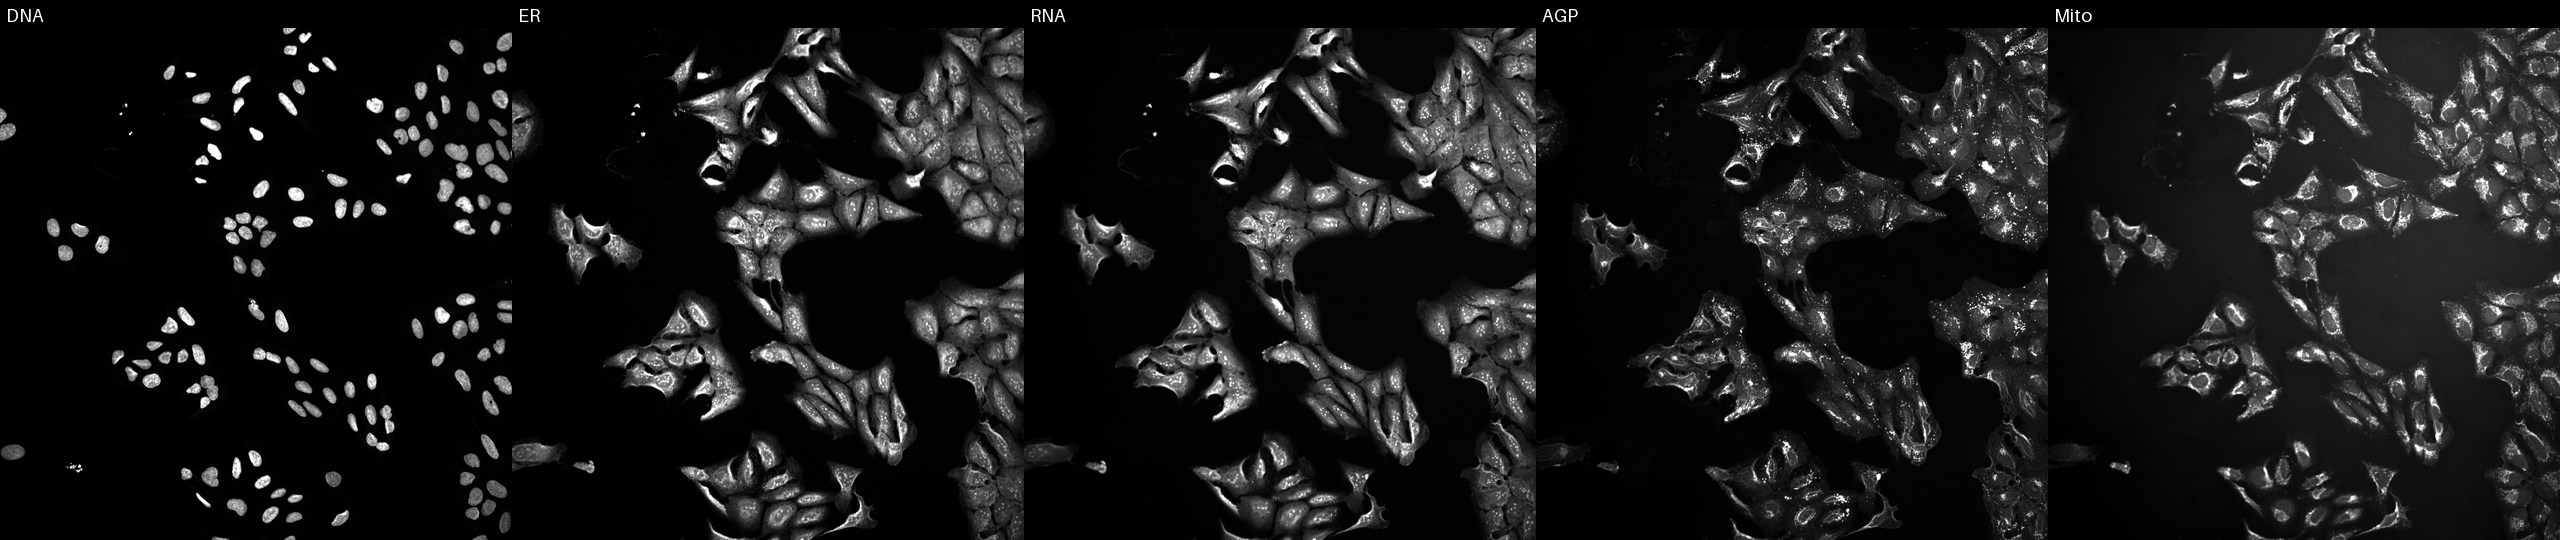
JUMP Cell Painting — TARGET2 plate. U2OS cells treated with a small-molecule compound (InChIKey KJNNWYBAOPXVJY-UHFFFAOYSA-N). Channels (left→right): DNA, ER, RNA, AGP, and Mito.